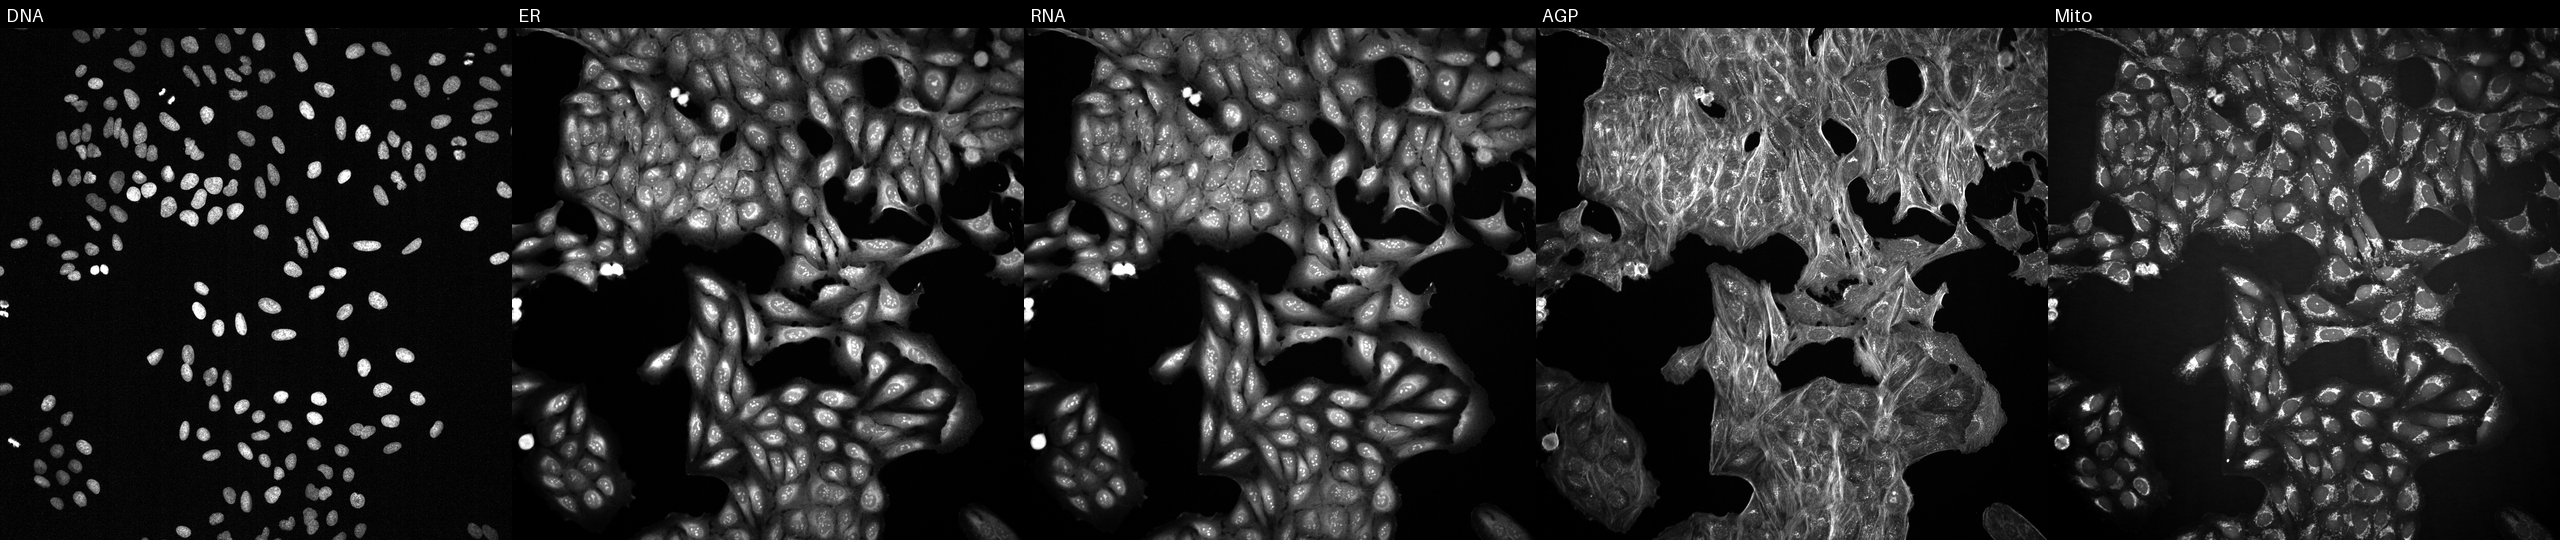
This image strip shows the five Cell Painting channels for a single field of U2OS cells exposed to DMSO alone as a negative control (JUMP id JCP2022_033924). Panels show, left to right, DNA, ER, RNA, AGP, and Mito.